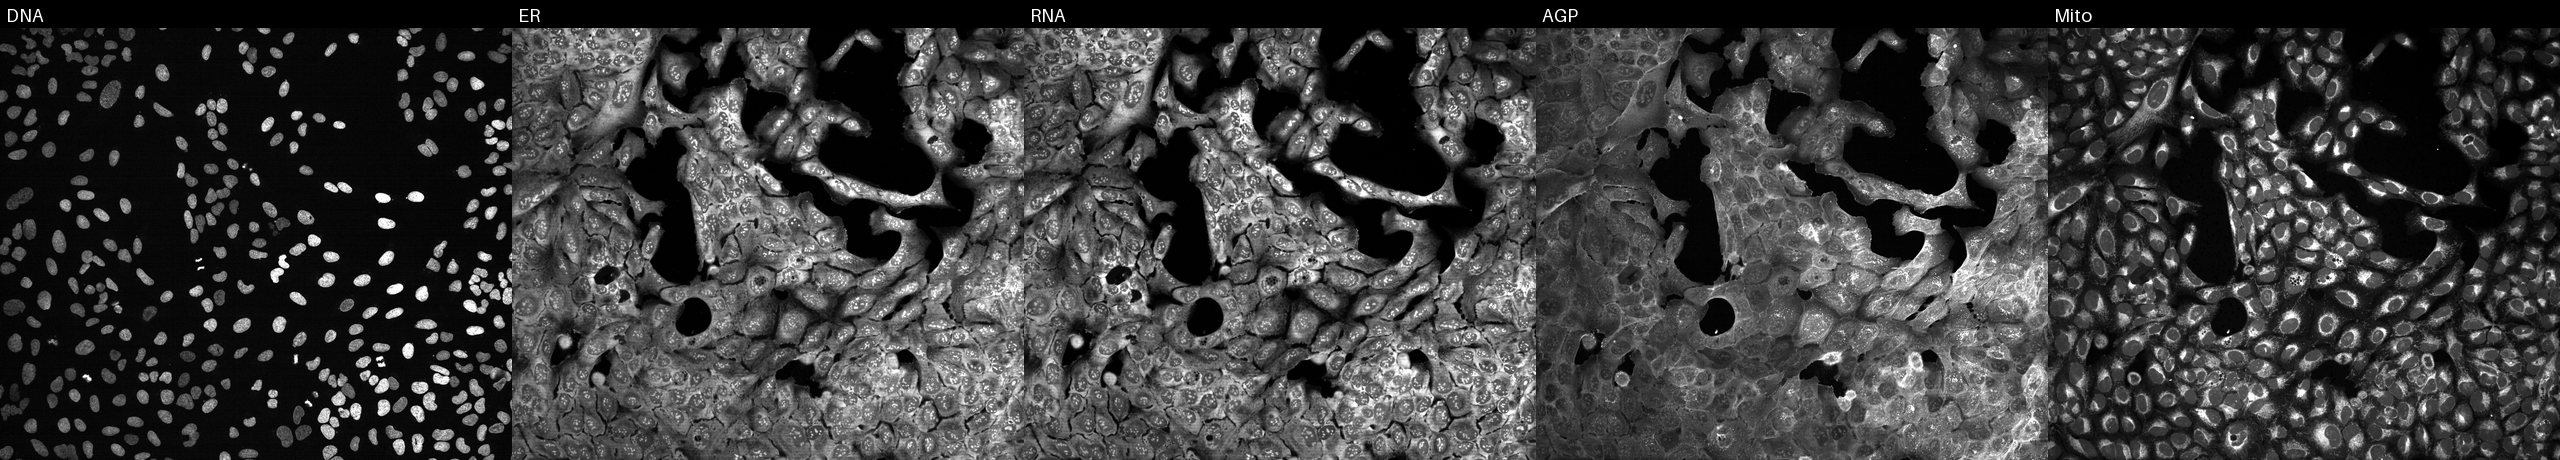
Five-channel Cell Painting image of U2OS cells following CRISPR knockout of TPP1. Panels show, left to right, DNA, ER, RNA, AGP, and Mito. Source 13, plate CP-CC9-R6-19, well F07.